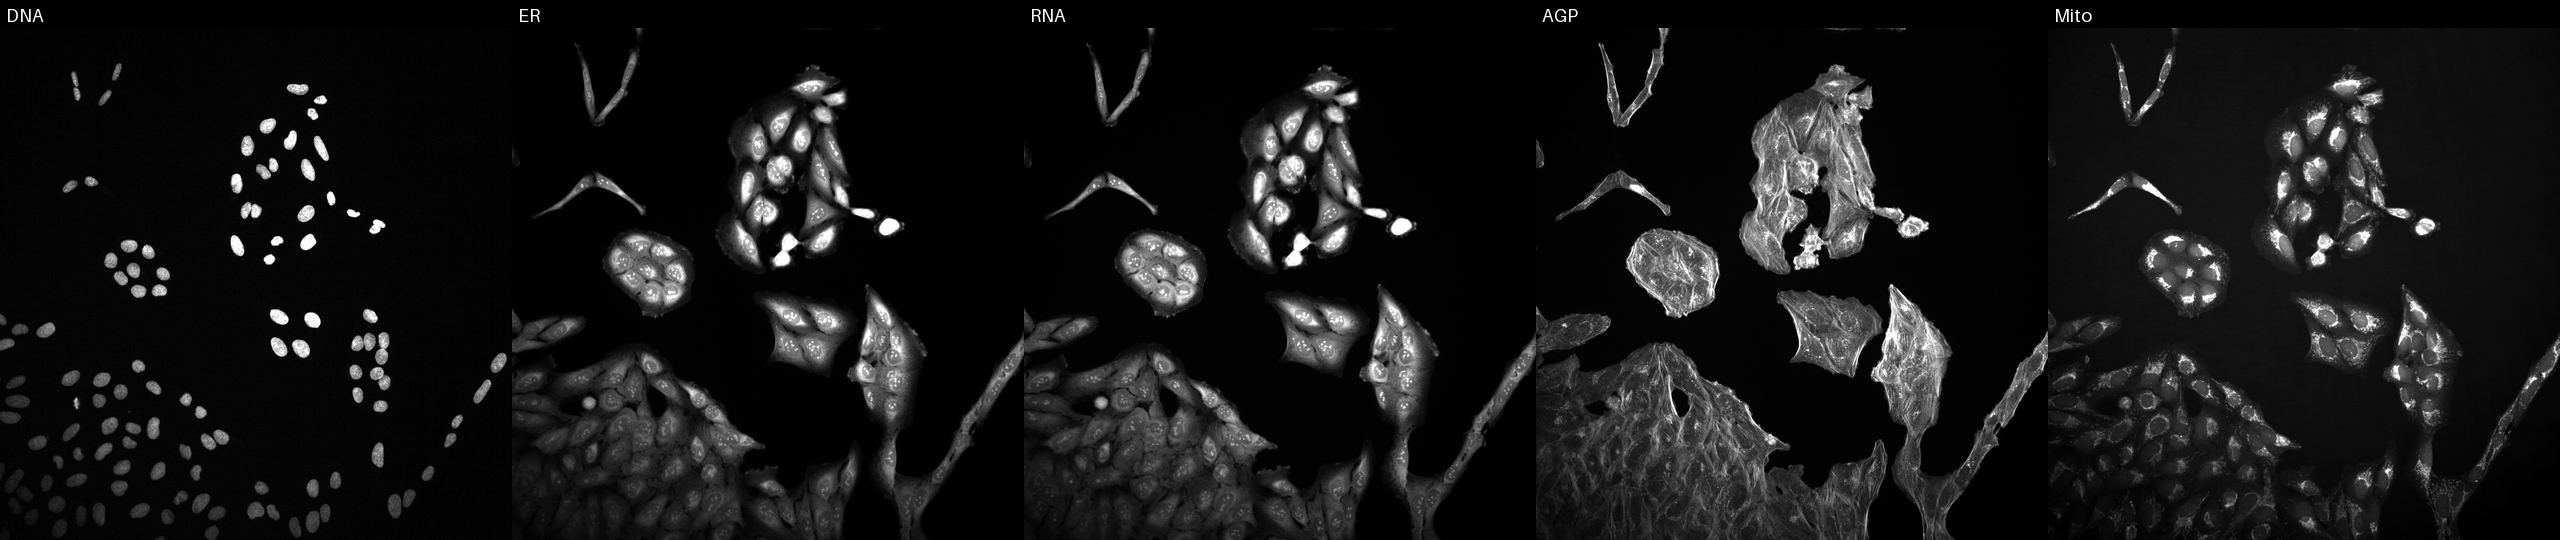
High-content fluorescence microscopy (Cell Painting). Cell line: U2OS. Perturbation: perturbed with a small-molecule compound (InChIKey GUUGZPSUOTWOMD-UHFFFAOYSA-N) (JUMP id JCP2022_027911). The five panels, left to right, show Hoechst 33342, concanavalin A, SYTO 14, phalloidin and WGA, MitoTracker. Source 2, plate 1053597936, well A06.